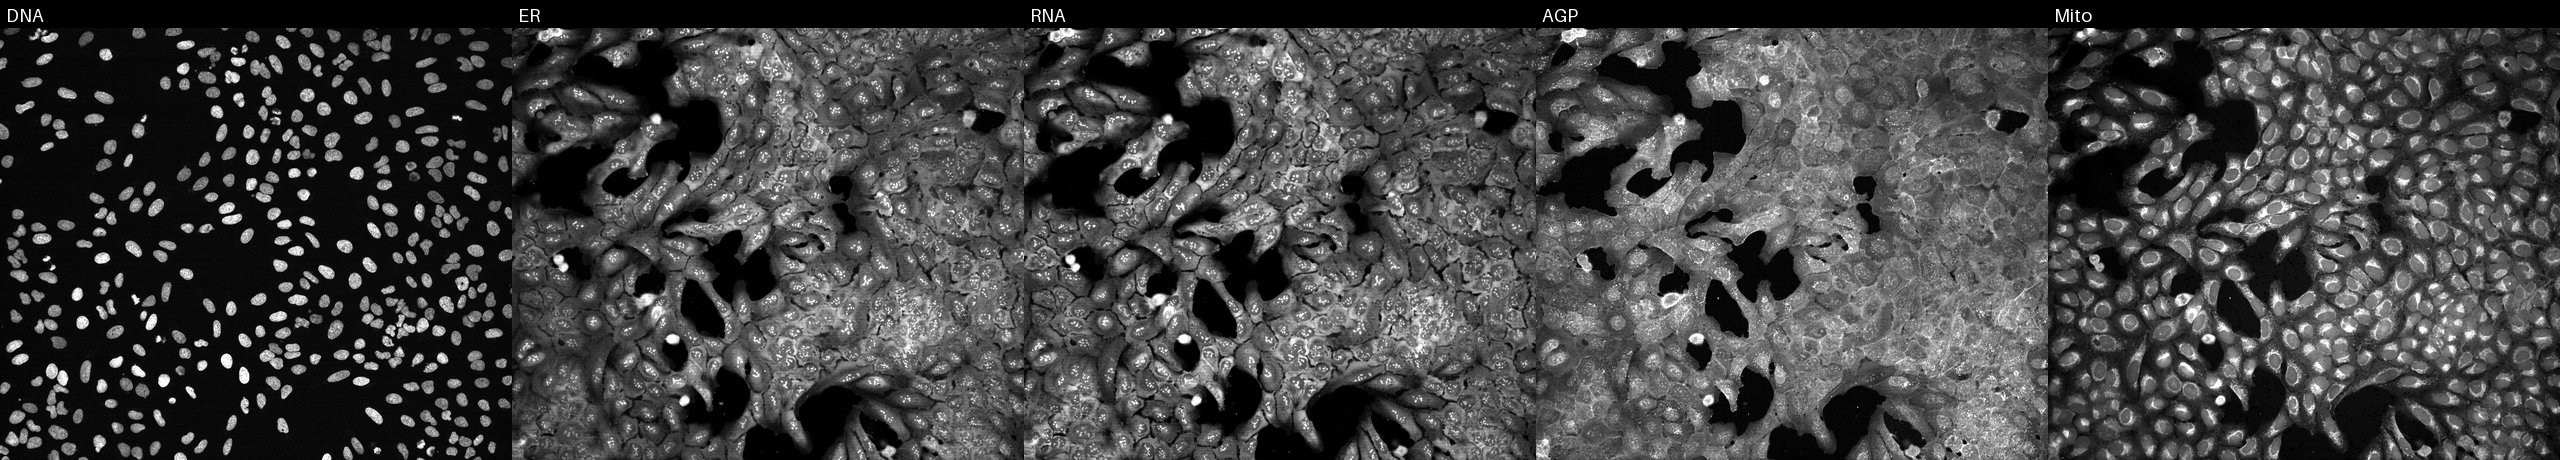
From left to right: DNA (nuclei); ER (endoplasmic reticulum); RNA (nucleoli and cytoplasmic RNA); AGP (actin cytoskeleton, Golgi, and plasma membrane); Mito (mitochondria). U2OS osteosarcoma cells with CHST3 knocked out by CRISPR (JUMP id JCP2022_801334). Cell Painting assay, JUMP-CP dataset. Source 13, plate CP-CC9-R5-01, well D18.